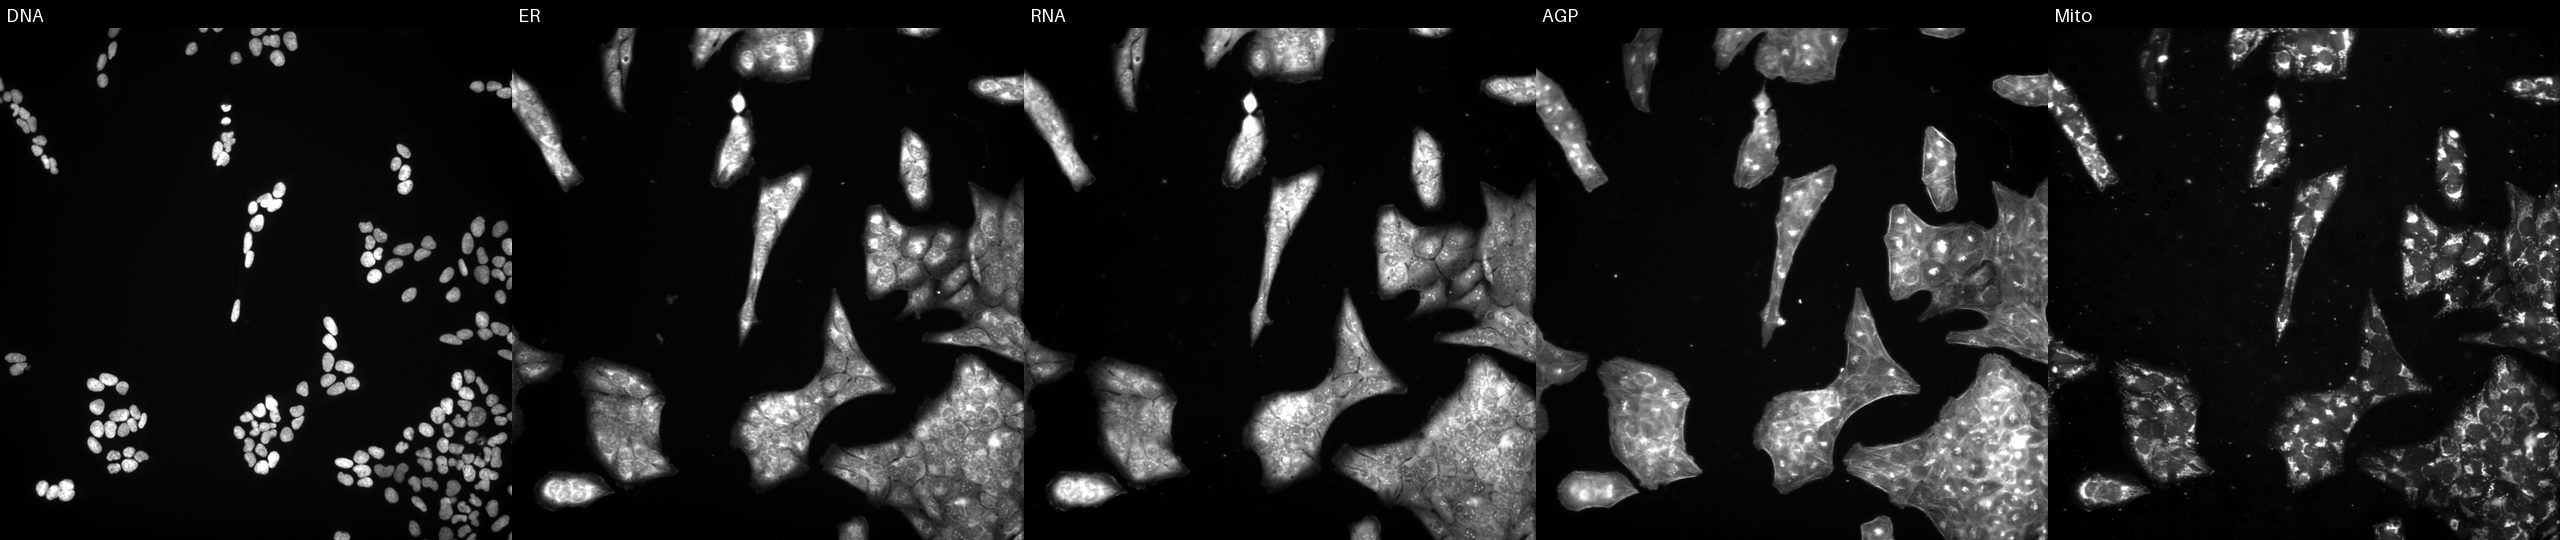
The five panels, left to right, show DNA, ER, RNA, AGP, and Mito. U2OS osteosarcoma cells treated with a small-molecule compound (InChIKey PBBRWFOVCUAONR-UHFFFAOYSA-N). Cell Painting assay, JUMP-CP dataset.